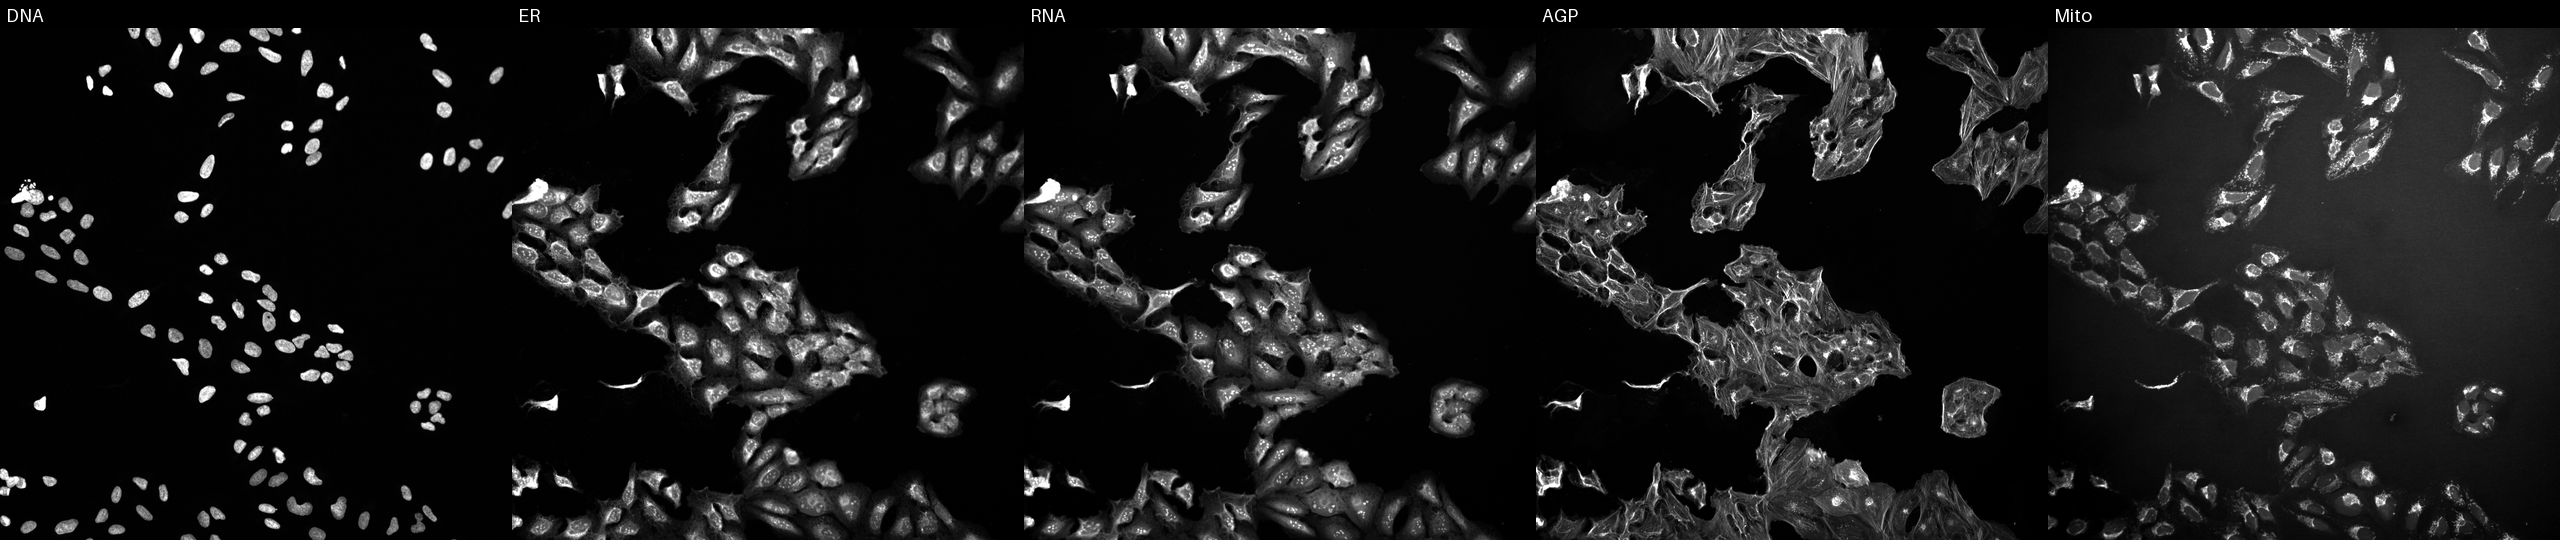
The five panels, left to right, show DNA, ER, RNA, AGP, and Mito. U2OS osteosarcoma cells treated with DMSO vehicle only (negative control) (JUMP id JCP2022_033924). Cell Painting assay, JUMP-CP dataset.